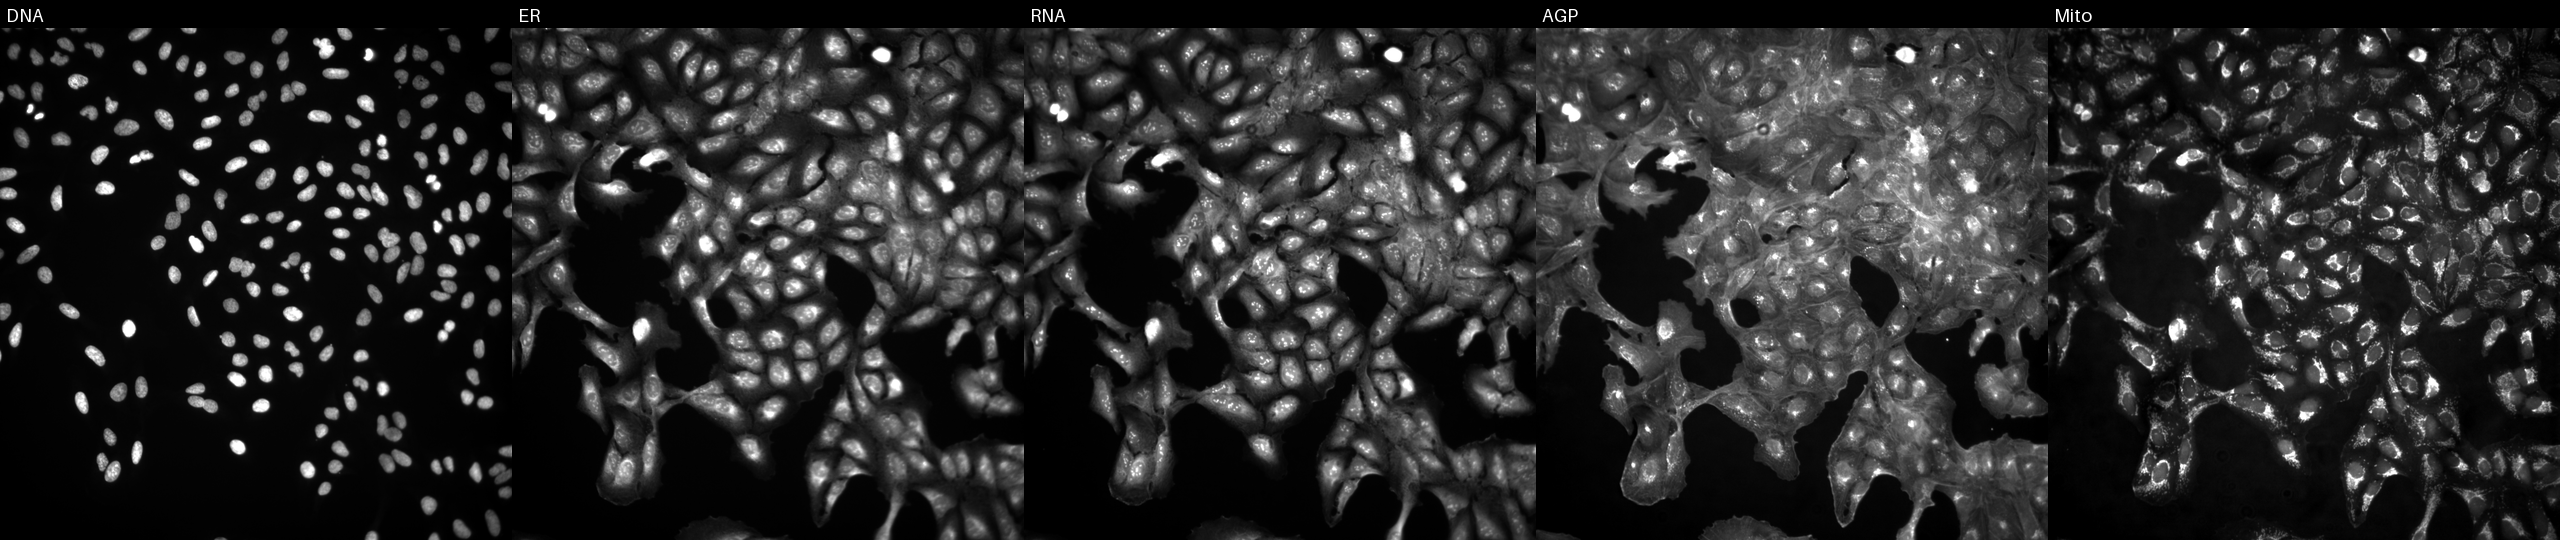
Five-channel Cell Painting image of U2OS cells in an empty control well (no perturbation) (JUMP id JCP2022_999999). Panels show, left to right, DNA, ER, RNA, AGP, and Mito.